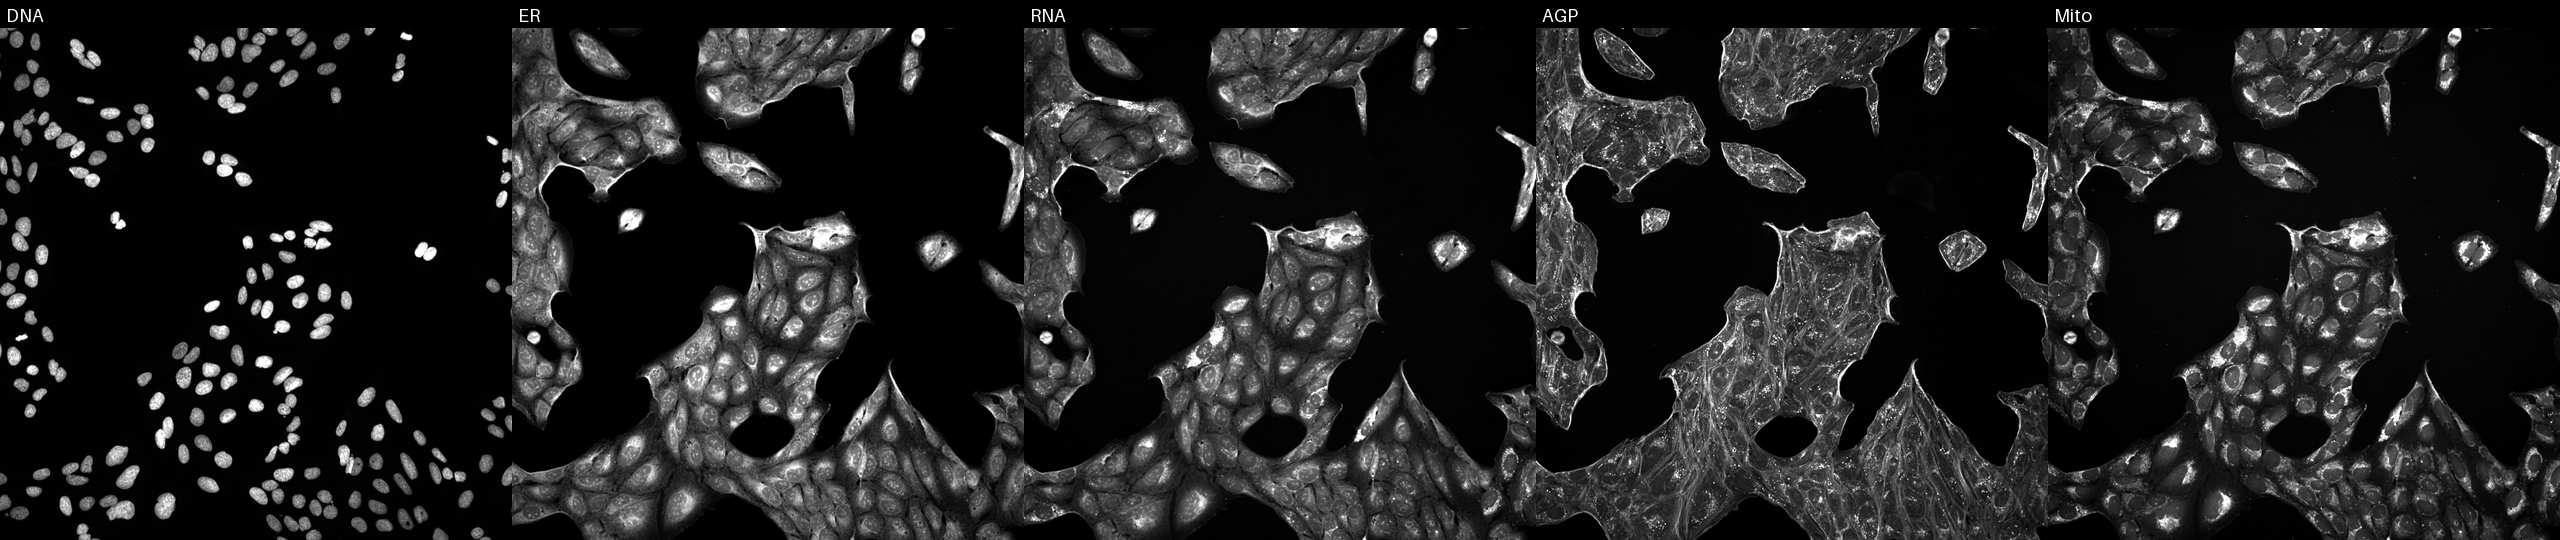
U2OS cells, Cell Painting assay, exposed to a small-molecule compound (InChIKey DPJNKUOXBZSZAI-UHFFFAOYSA-N). The five panels, left to right, show Hoechst 33342, concanavalin A, SYTO 14, phalloidin and WGA, MitoTracker. Each panel is percentile-stretched 16-bit fluorescence. Source 5, plate ACPJUM032, well M05.